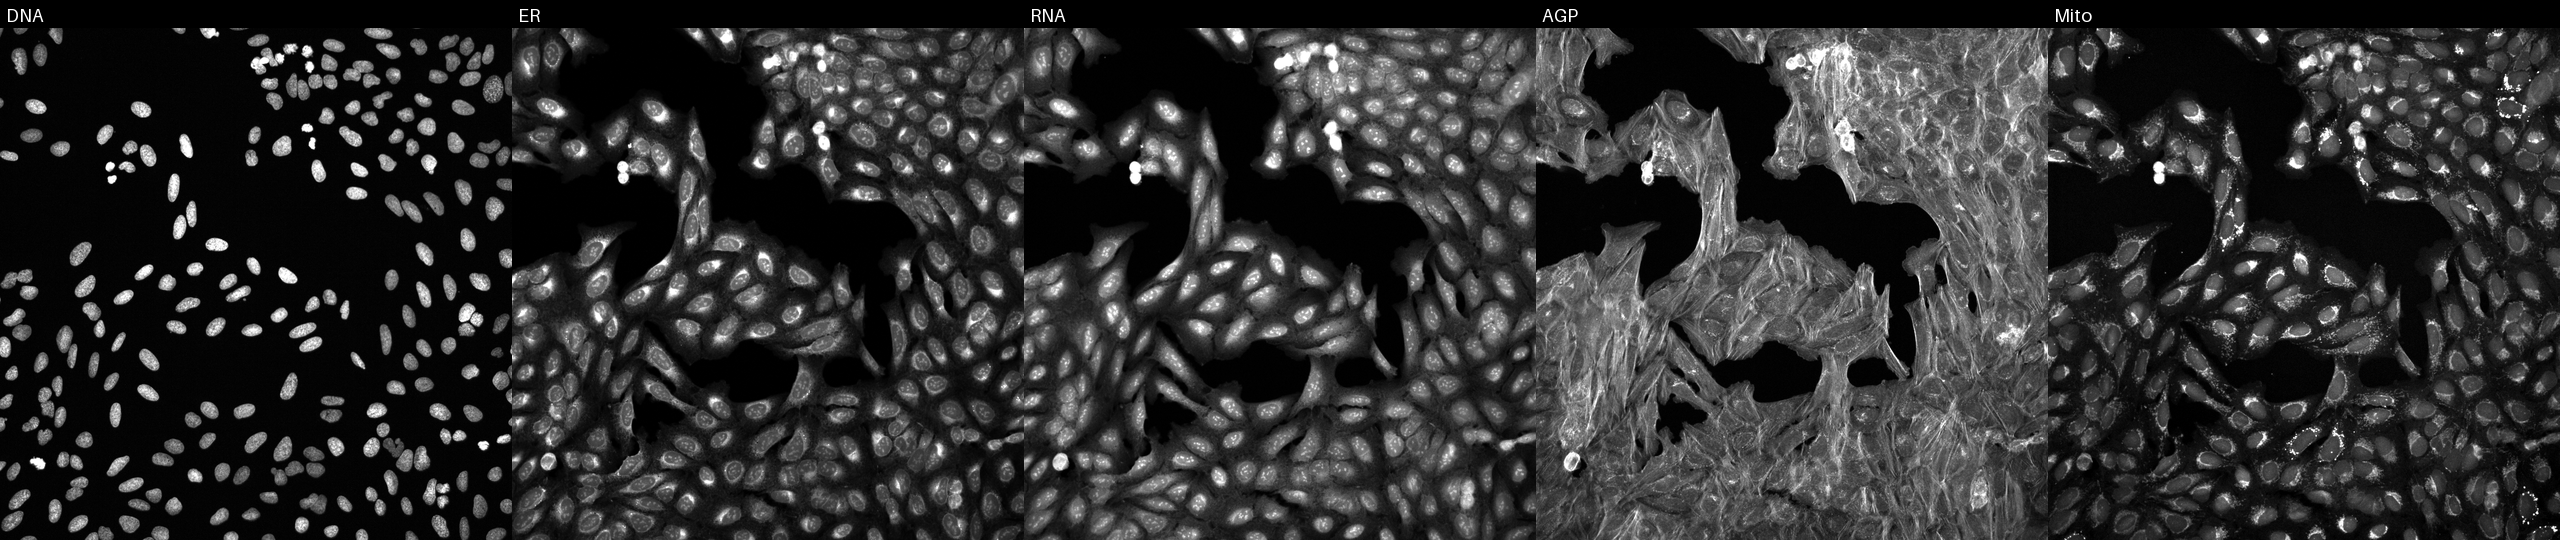
Five-channel Cell Painting image of U2OS cells perturbed with a small-molecule compound. From left to right: DNA, ER, RNA, AGP, and Mito.